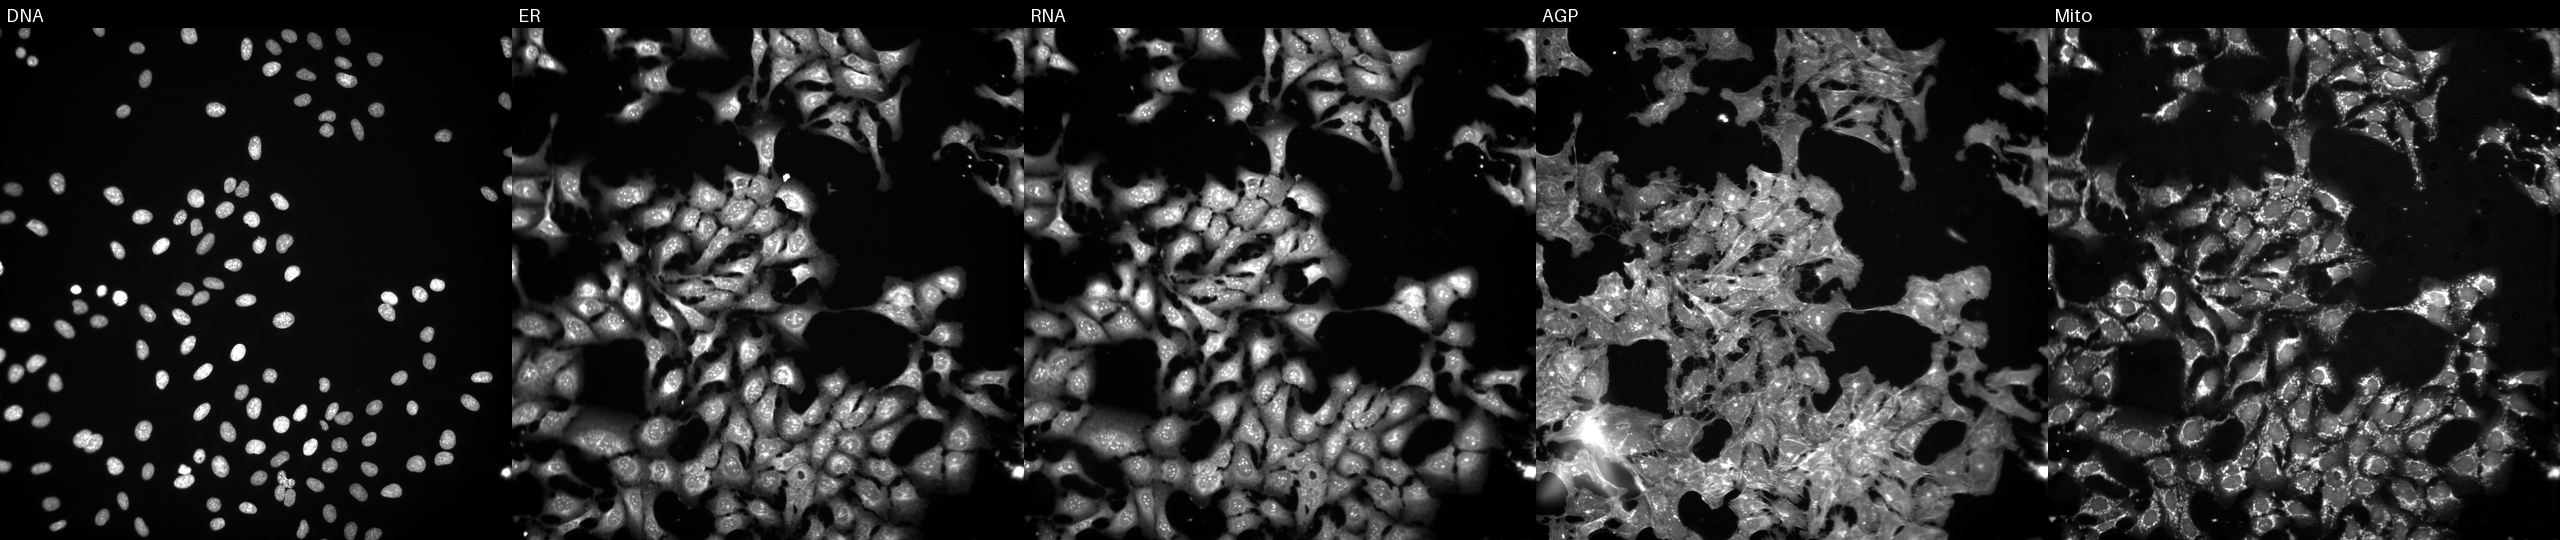
The five panels, left to right, show DNA, ER, RNA, AGP, and Mito. U2OS osteosarcoma cells treated with FK-866 (positive-control compound). Cell Painting assay, JUMP-CP dataset. Source 3, plate BR5867b3, well D01.